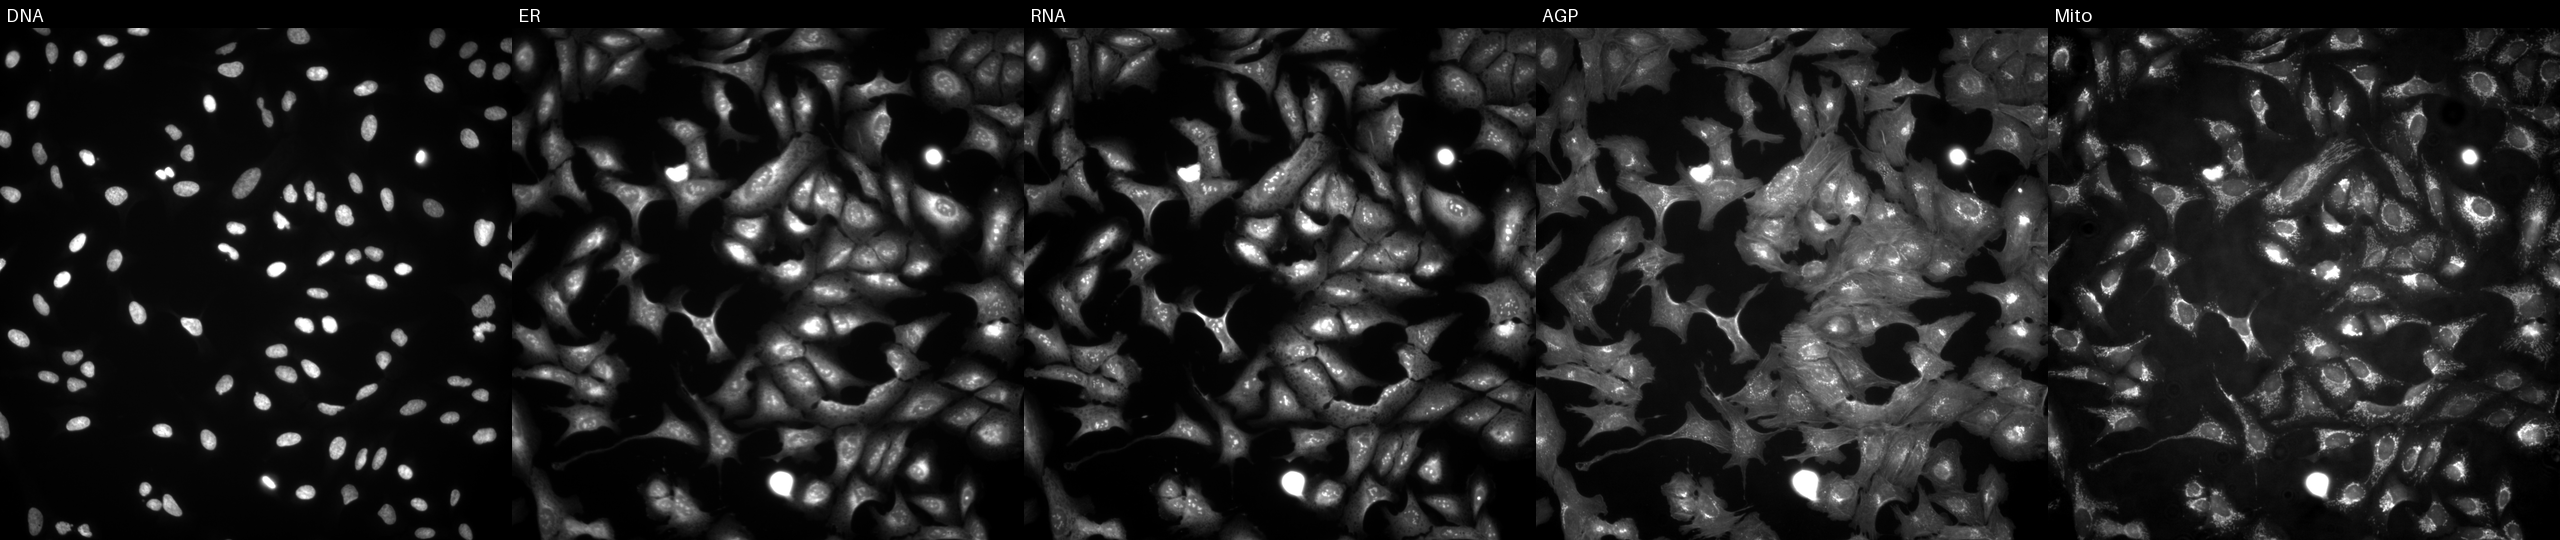
High-content fluorescence microscopy (Cell Painting). Cell line: U2OS. Perturbation: with PIEZO1 overexpressed (ORF) (JUMP id JCP2022_910646). Panels show, left to right, DNA, ER, RNA, AGP, and Mito. Source 4, plate BR00123509, well A05.